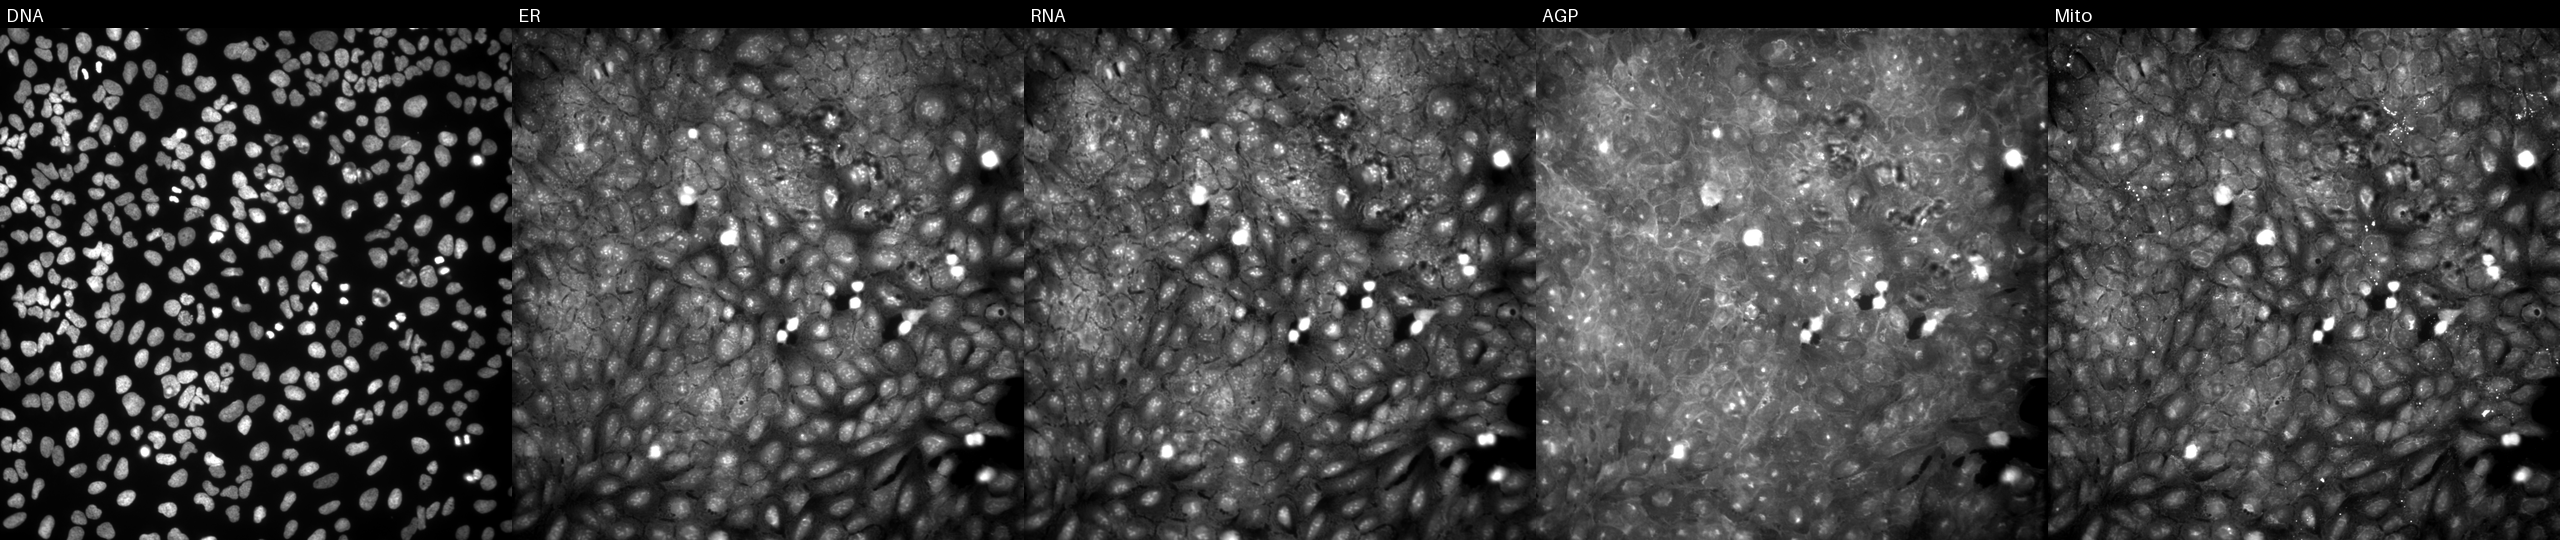
Channels (left→right): Hoechst 33342, concanavalin A, SYTO 14, phalloidin and WGA, MitoTracker. U2OS osteosarcoma cells perturbed with a small-molecule compound (InChIKey NZEXBHPZEQDICK-UHFFFAOYSA-N). Cell Painting assay, JUMP-CP dataset.